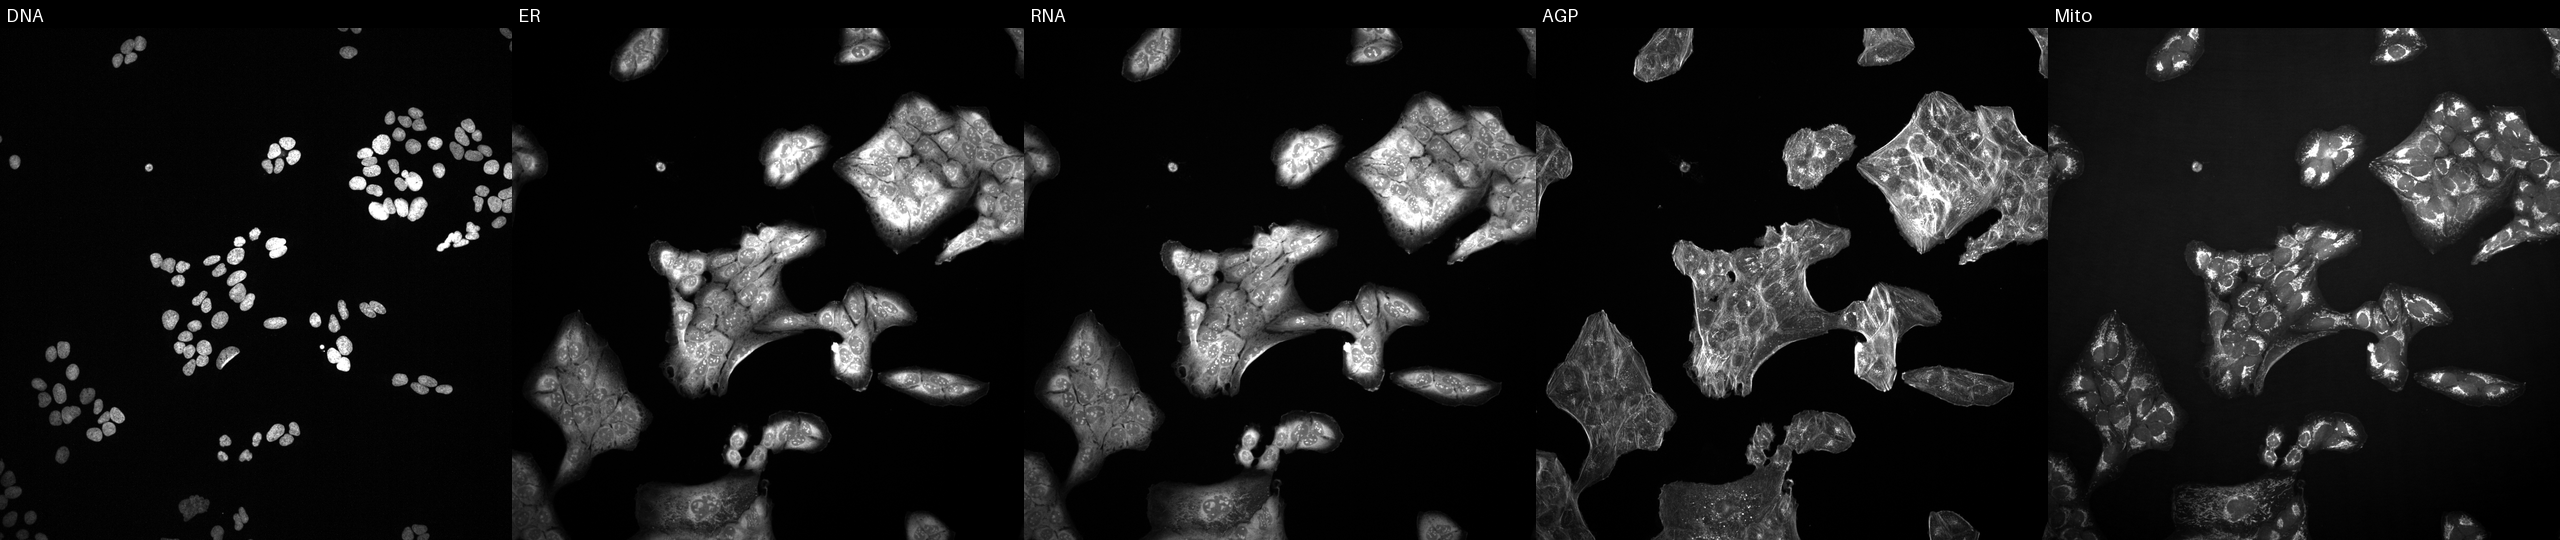
JUMP Cell Painting — TARGET2 plate. U2OS cells perturbed with a small-molecule compound. Channels (left→right): DNA (nuclei); ER (endoplasmic reticulum); RNA (nucleoli and cytoplasmic RNA); AGP (actin cytoskeleton, Golgi, and plasma membrane); Mito (mitochondria). Source 2, plate 1053597936, well C03.